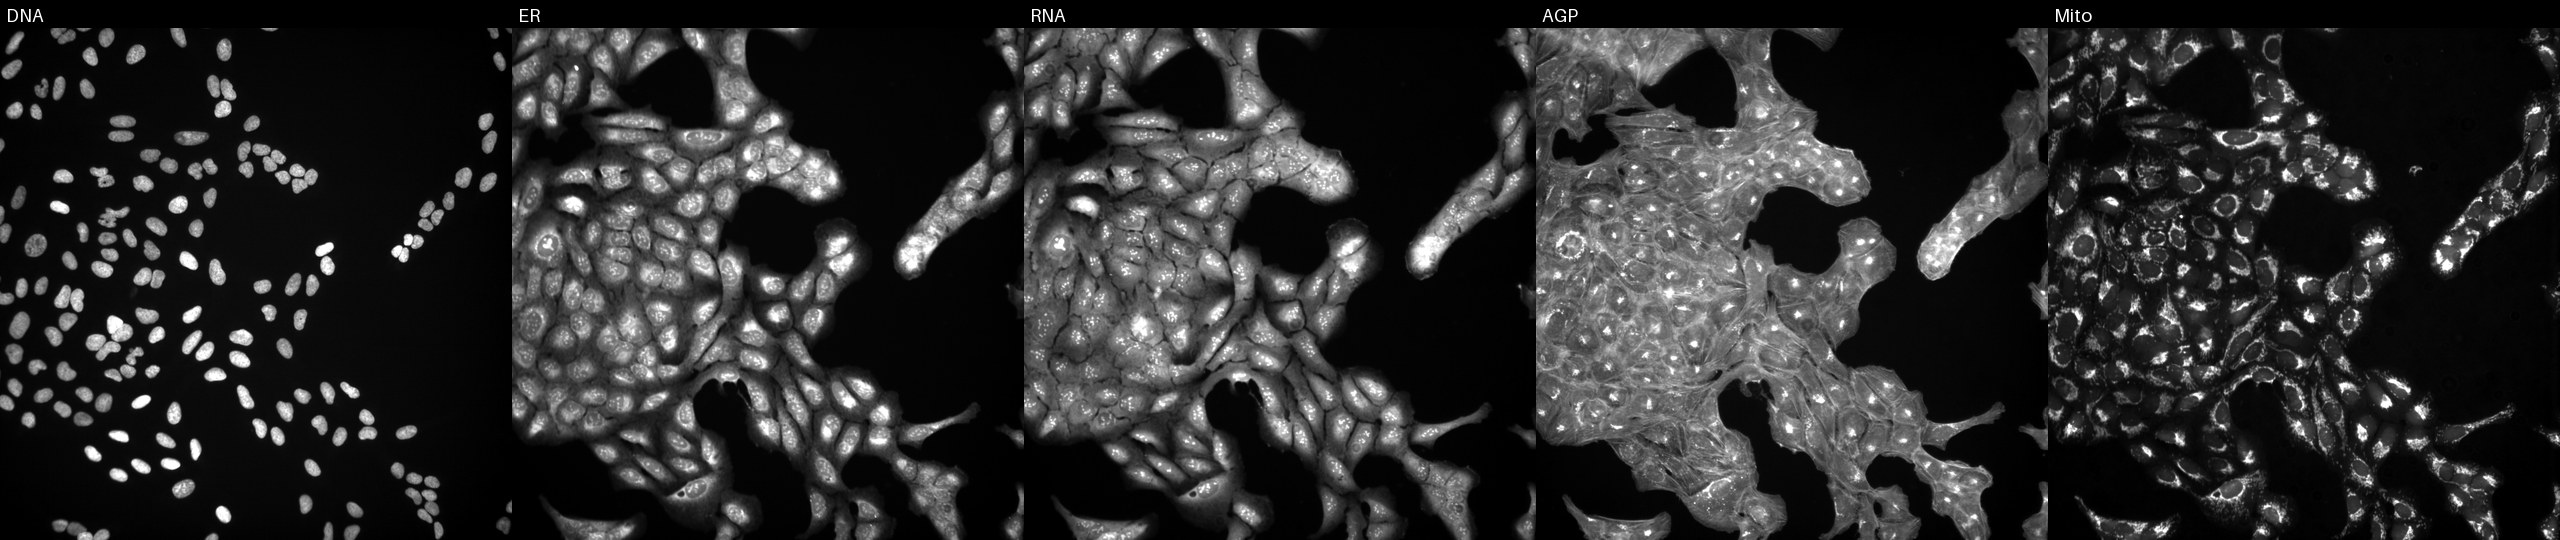
U2OS cells, Cell Painting assay, treated with a small-molecule compound (InChIKey KAQKFAOMNZTLHT-UHFFFAOYSA-N) (JUMP id JCP2022_043332). Panels show, left to right, Hoechst 33342, concanavalin A, SYTO 14, phalloidin and WGA, MitoTracker. Each panel is percentile-stretched 16-bit fluorescence. Source 3, plate JCPQC051, well L21.